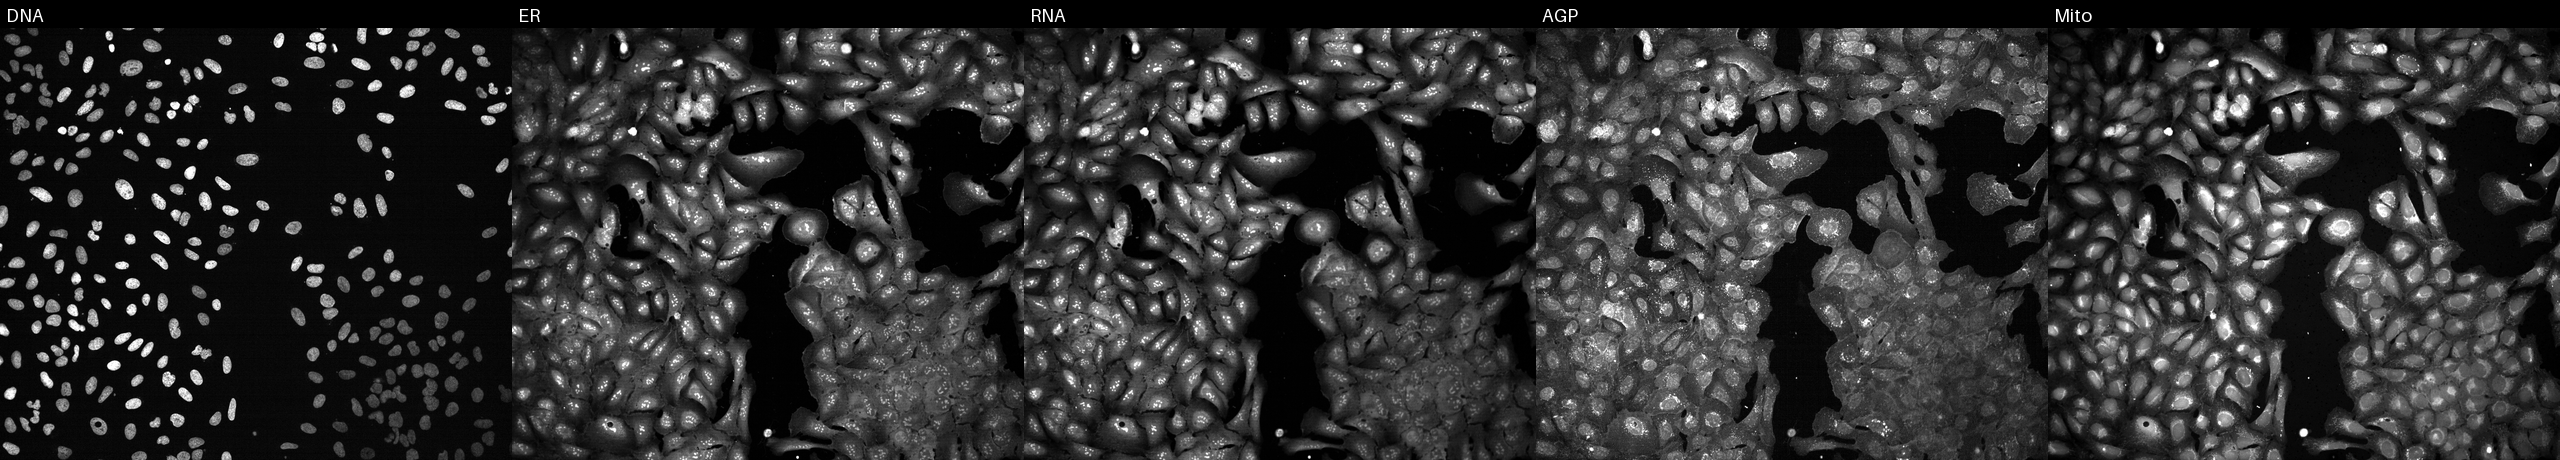
This image strip shows the five Cell Painting channels for a single field of U2OS cells with DNPH1 knocked out by CRISPR. Channels (left→right): DNA, ER, RNA, AGP, and Mito.